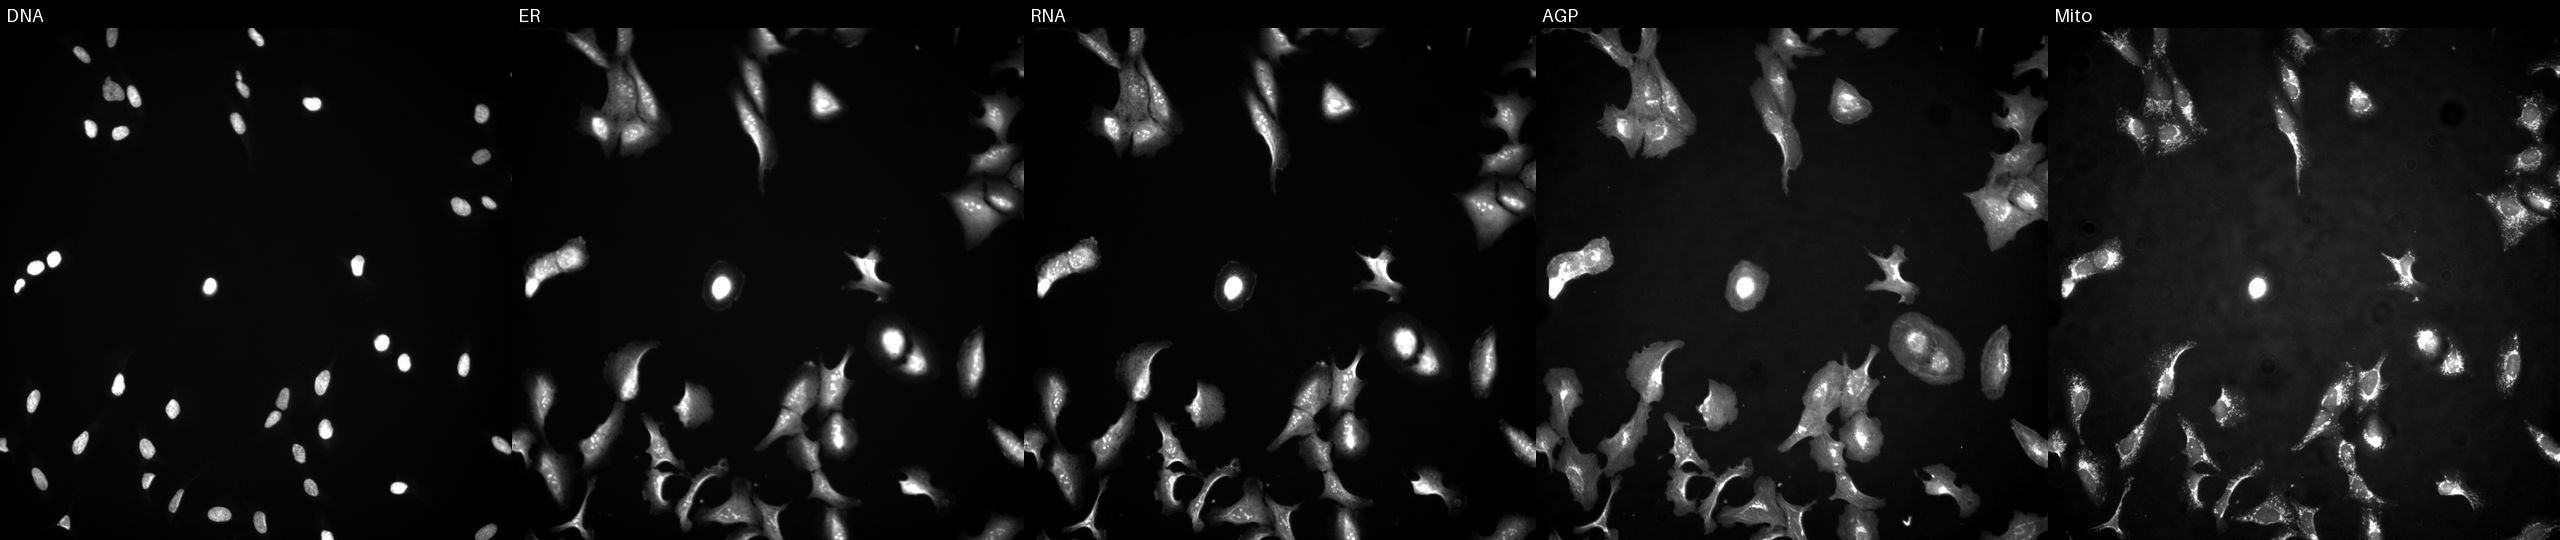
From left to right: DNA (nuclei); ER (endoplasmic reticulum); RNA (nucleoli and cytoplasmic RNA); AGP (actin cytoskeleton, Golgi, and plasma membrane); Mito (mitochondria). U2OS osteosarcoma cells transduced with an ORF construct for PMF1-BGLAP. Cell Painting assay, JUMP-CP dataset.